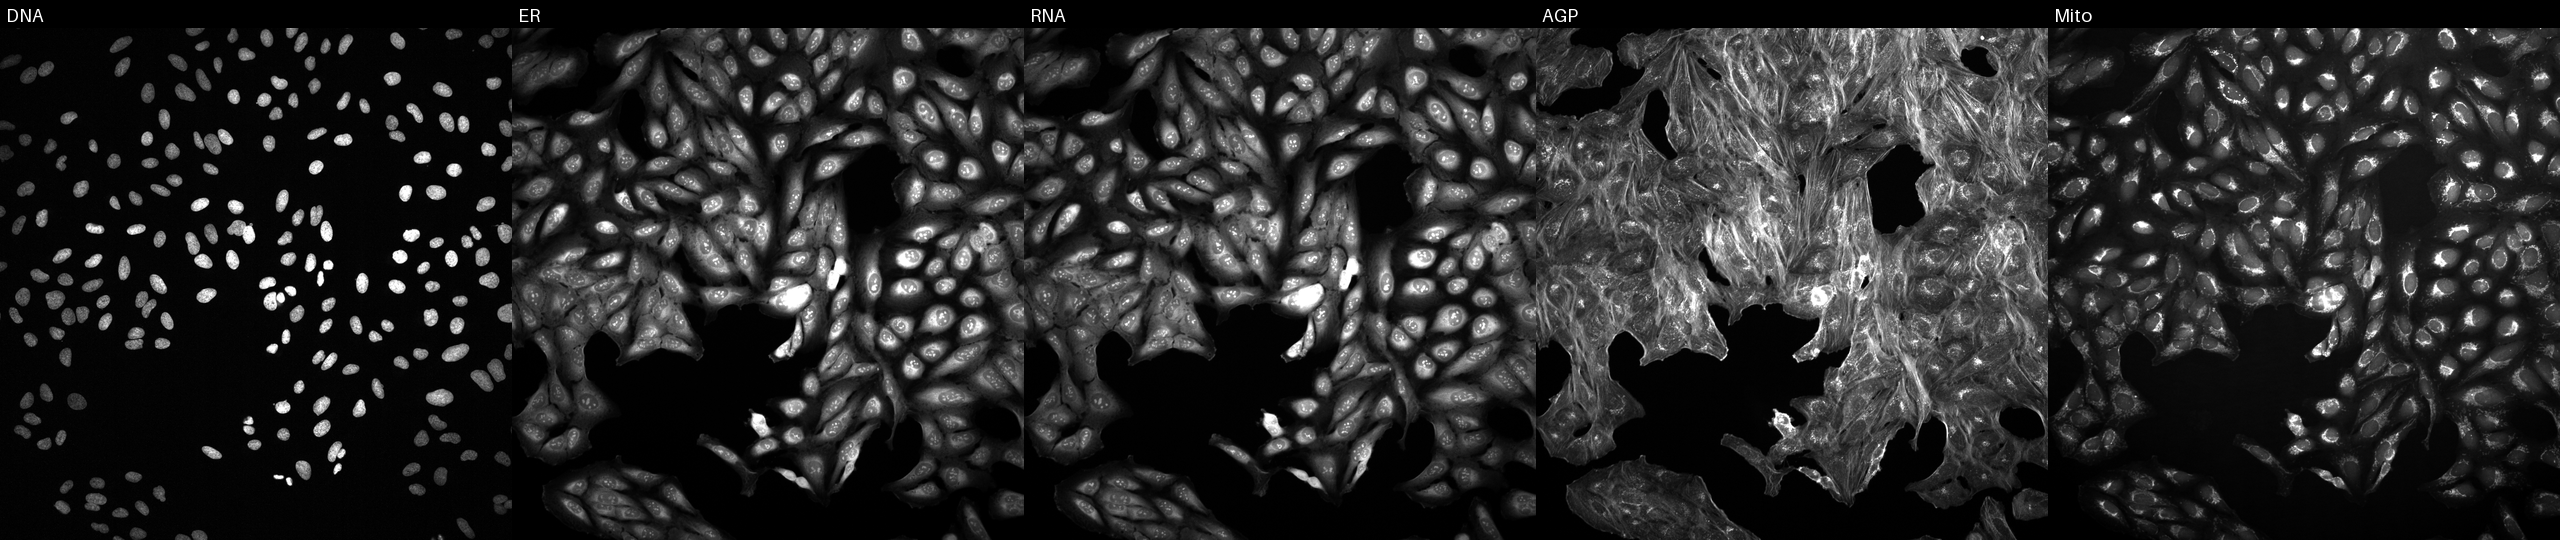
The five panels, left to right, show Hoechst 33342, concanavalin A, SYTO 14, phalloidin and WGA, MitoTracker. U2OS osteosarcoma cells perturbed with a small-molecule compound (InChIKey XNOPRXBHLZRZKH-UHFFFAOYSA-N) [SMILES: CCC(C)C1NC(=O)C(Cc2ccc(O)cc2)NC(=O)C(N)CSSCC(C(=O)N2CCCC2C(=O)NC(CC(C)C)C(=O)NCC(N)=O)NC(=O)C(CC(N)=O)NC(=O)C(CCC(N)=O)NC1=O]. Cell Painting assay, JUMP-CP dataset. Source 2, plate 1053597936, well D21.